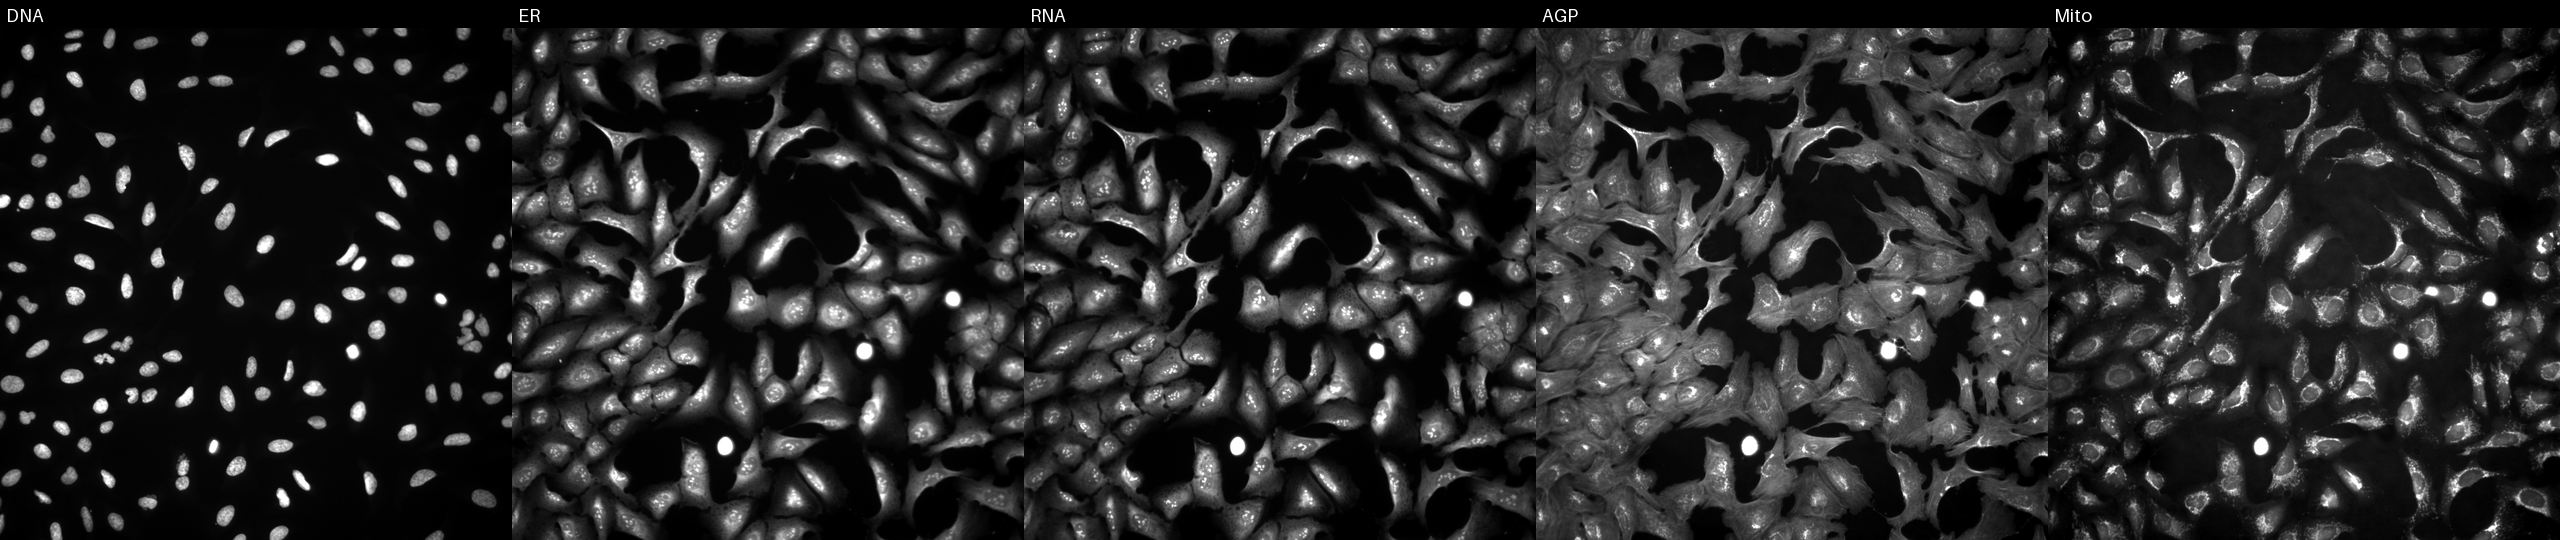
U2OS cells, Cell Painting assay, overexpressing KRTAP19-5 via ORF transduction (JUMP id JCP2022_905083). Channels (left→right): DNA (nuclei); ER (endoplasmic reticulum); RNA (nucleoli and cytoplasmic RNA); AGP (actin cytoskeleton, Golgi, and plasma membrane); Mito (mitochondria). Each panel is percentile-stretched 16-bit fluorescence.